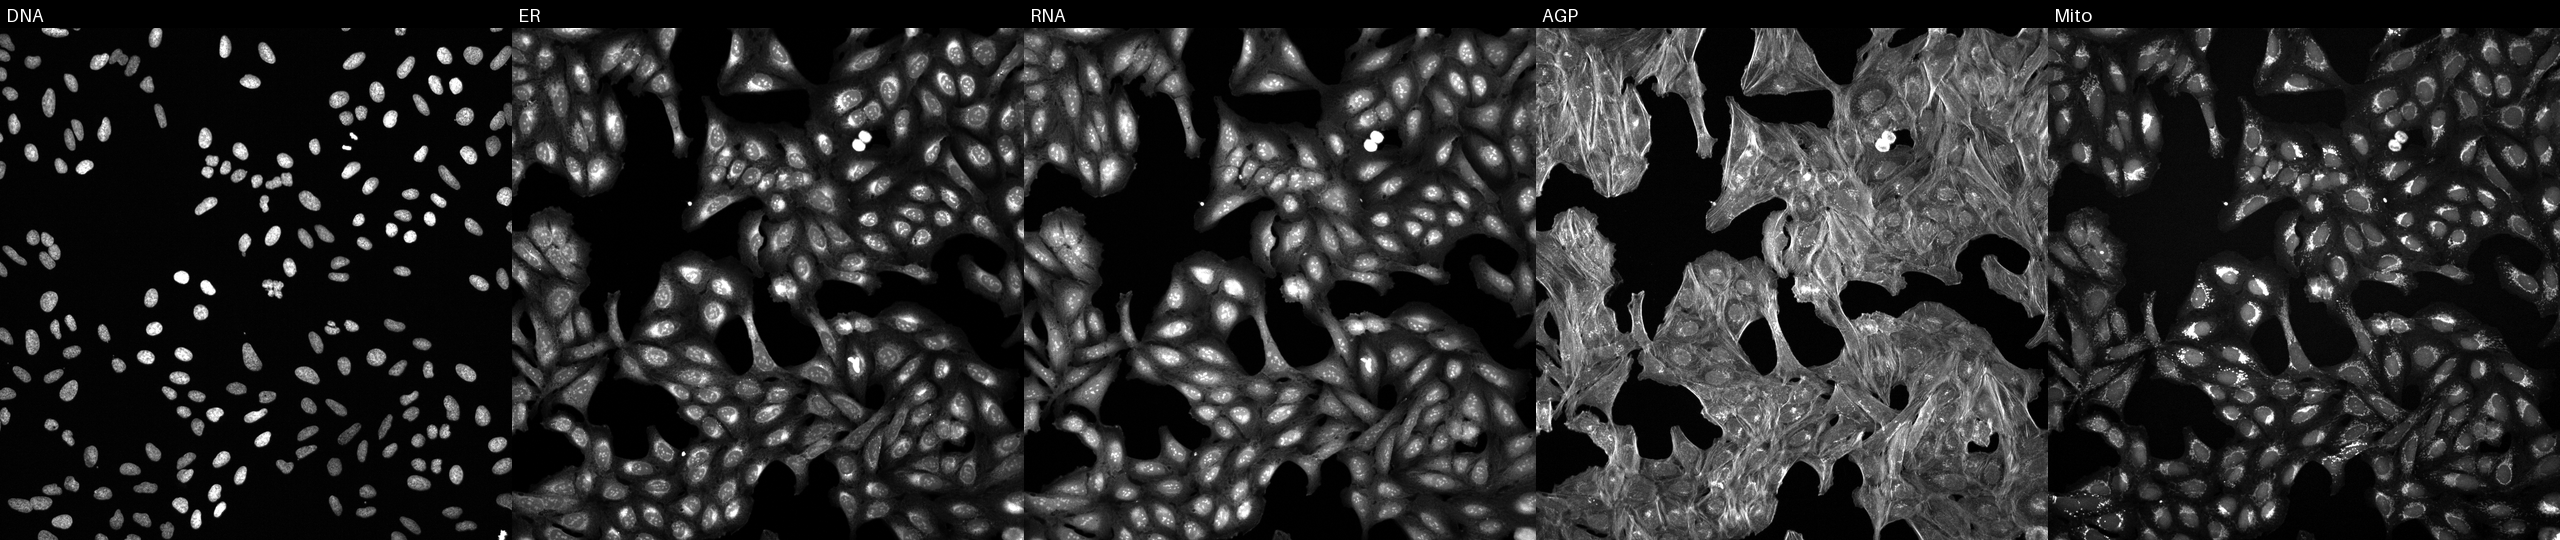
JUMP Cell Painting — TARGET2 plate. U2OS cells exposed to DMSO alone as a negative control. The five panels, left to right, show DNA, ER, RNA, AGP, and Mito. Source 6, plate 110000293093, well N01.